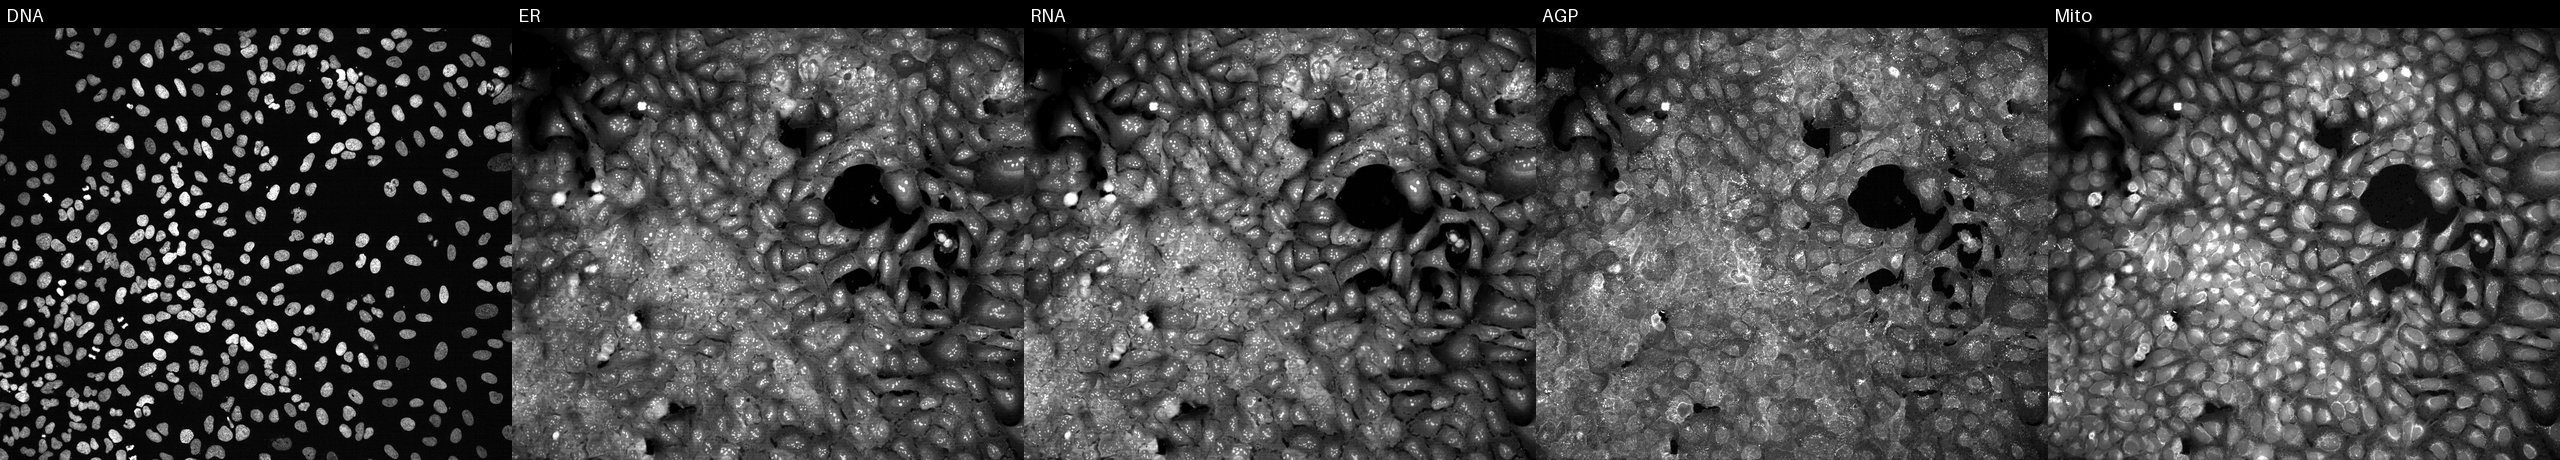
U2OS cells, Cell Painting assay, with GALNT15 knocked out by CRISPR. The five panels, left to right, show DNA, ER, RNA, AGP, and Mito. Each panel is percentile-stretched 16-bit fluorescence. Source 13, plate CP-CC9-R1-02, well G15.